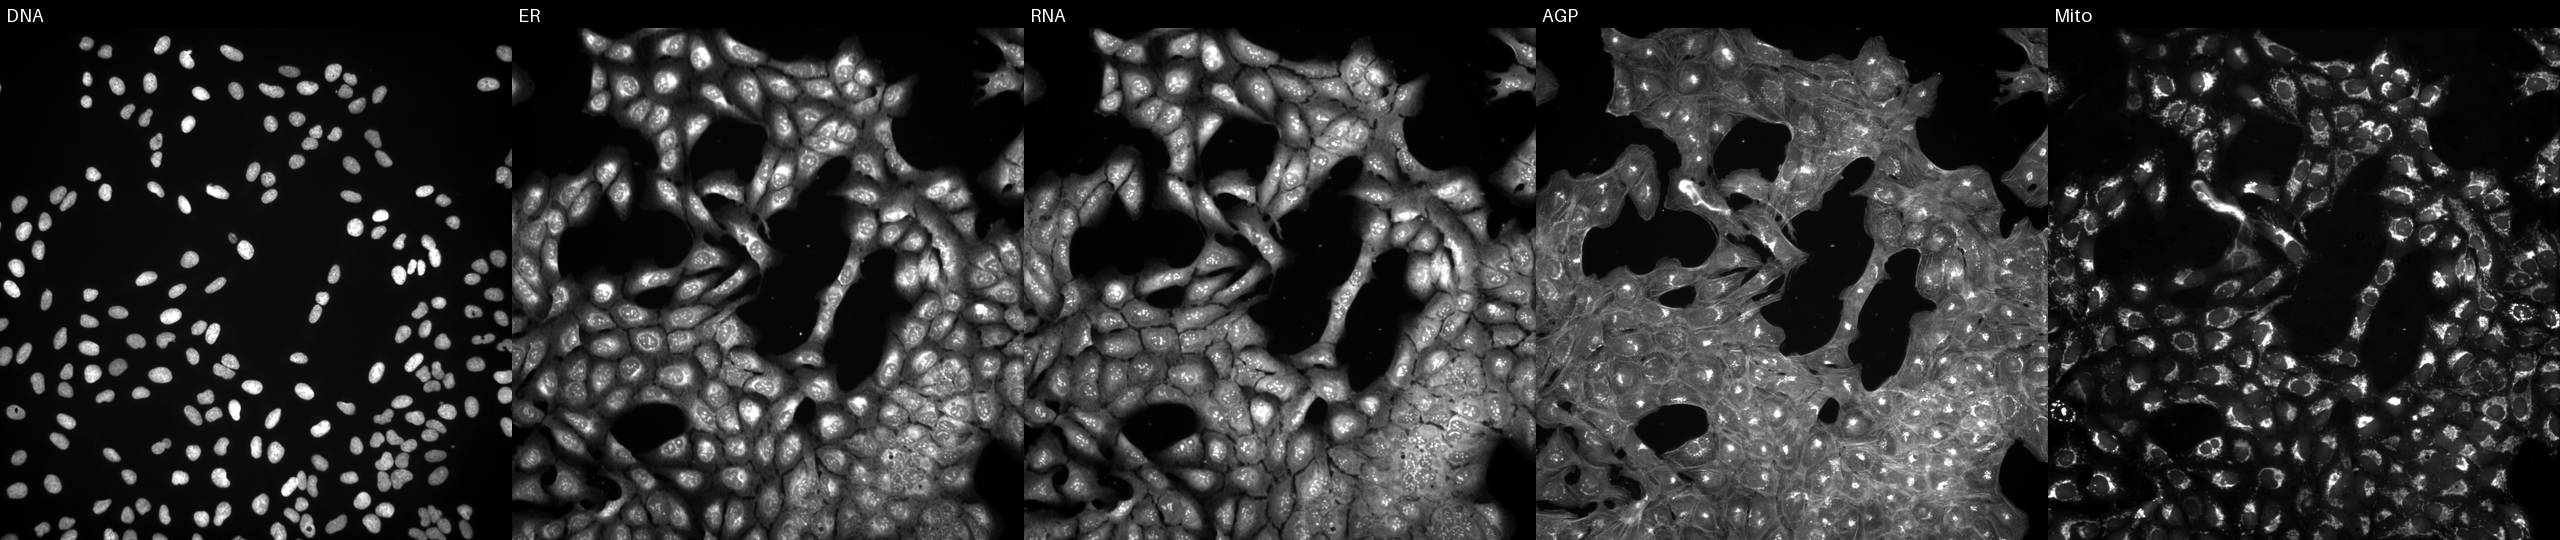
High-content fluorescence microscopy (Cell Painting). Cell line: U2OS. Perturbation: exposed to a small-molecule compound (InChIKey LHQBRLIMABHTCR-UHFFFAOYSA-N). Channels (left→right): Hoechst 33342, concanavalin A, SYTO 14, phalloidin and WGA, MitoTracker.